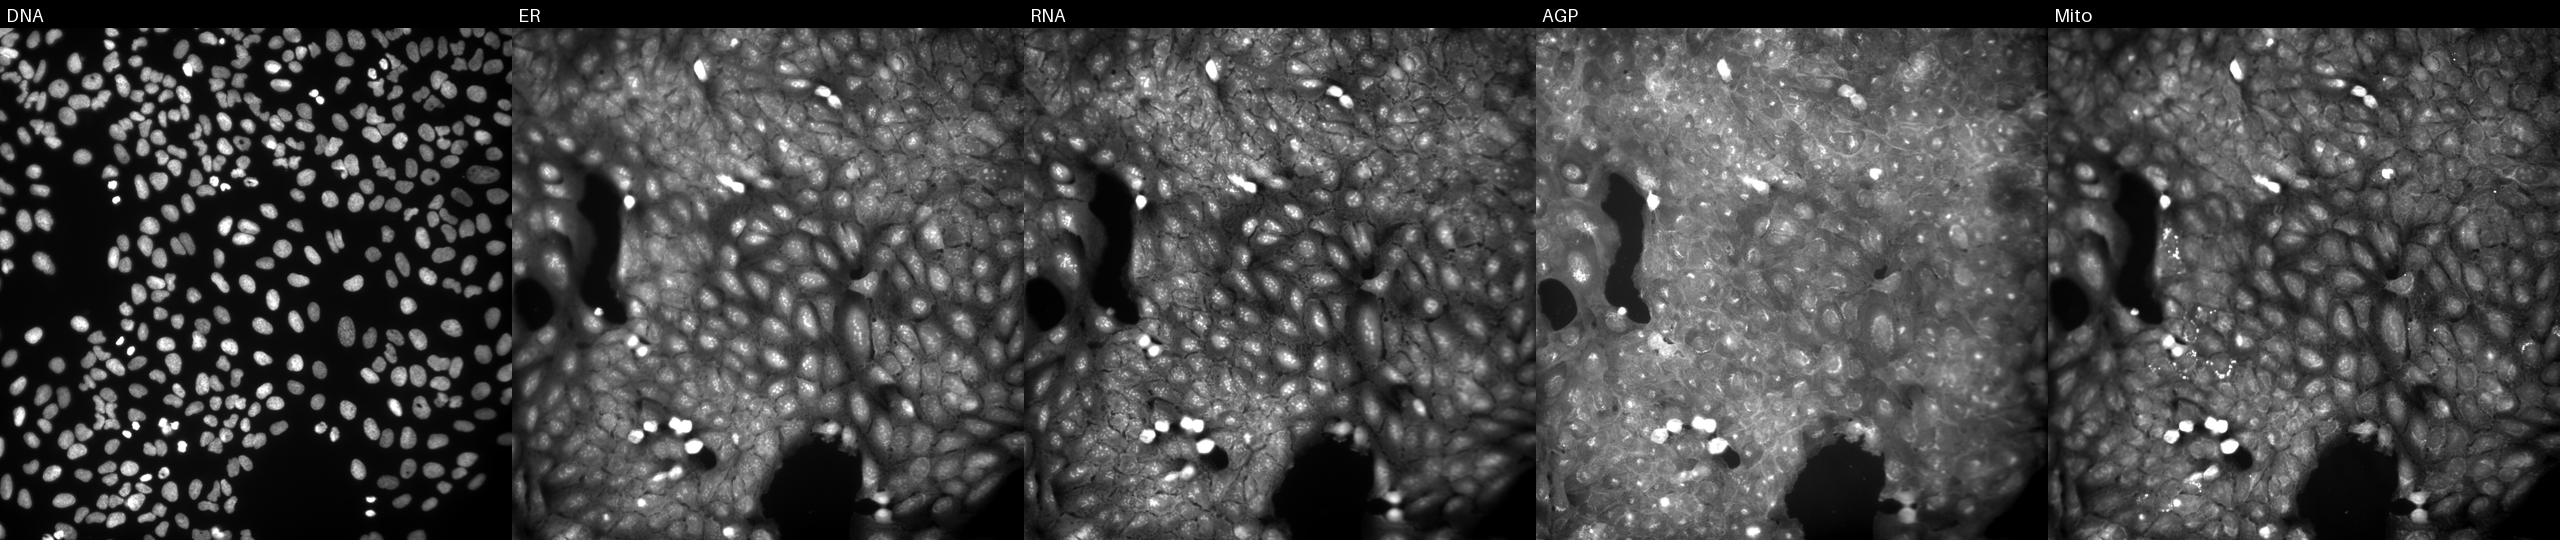
Channels (left→right): DNA, ER, RNA, AGP, and Mito. U2OS osteosarcoma cells perturbed with a small-molecule compound (InChIKey SWTMZKPNUWCIFW-UHFFFAOYSA-N) (JUMP id JCP2022_086101). Cell Painting assay, JUMP-CP dataset.